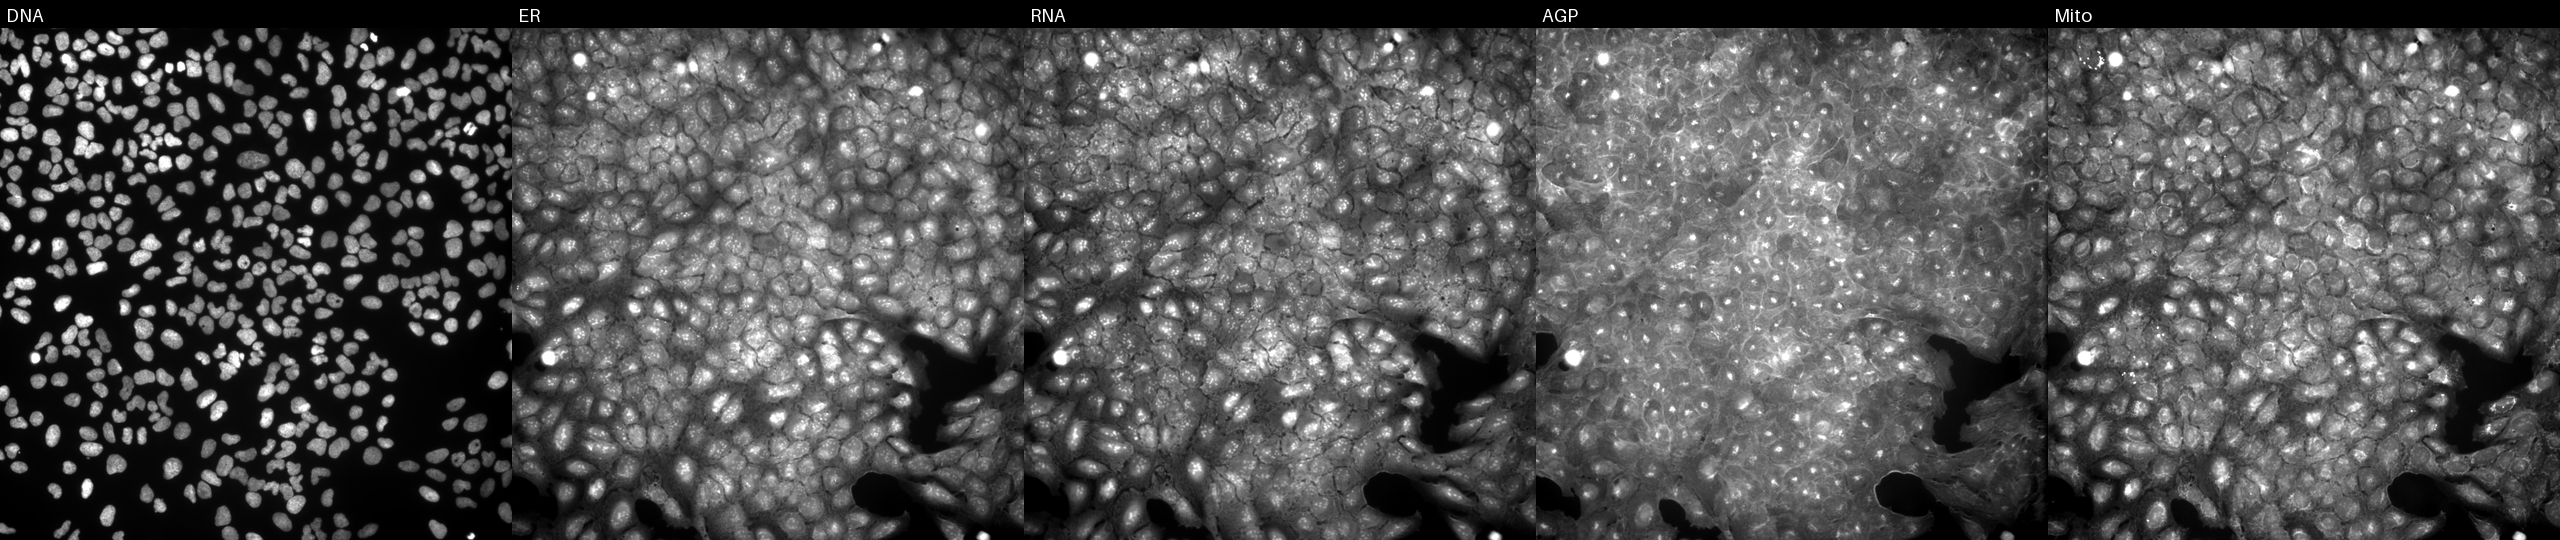
This image strip shows the five Cell Painting channels for a single field of U2OS cells exposed to a small-molecule compound (InChIKey LFVYDUHHPGRLAT-UHFFFAOYSA-N) (JUMP id JCP2022_049157). From left to right: Hoechst 33342, concanavalin A, SYTO 14, phalloidin and WGA, MitoTracker.